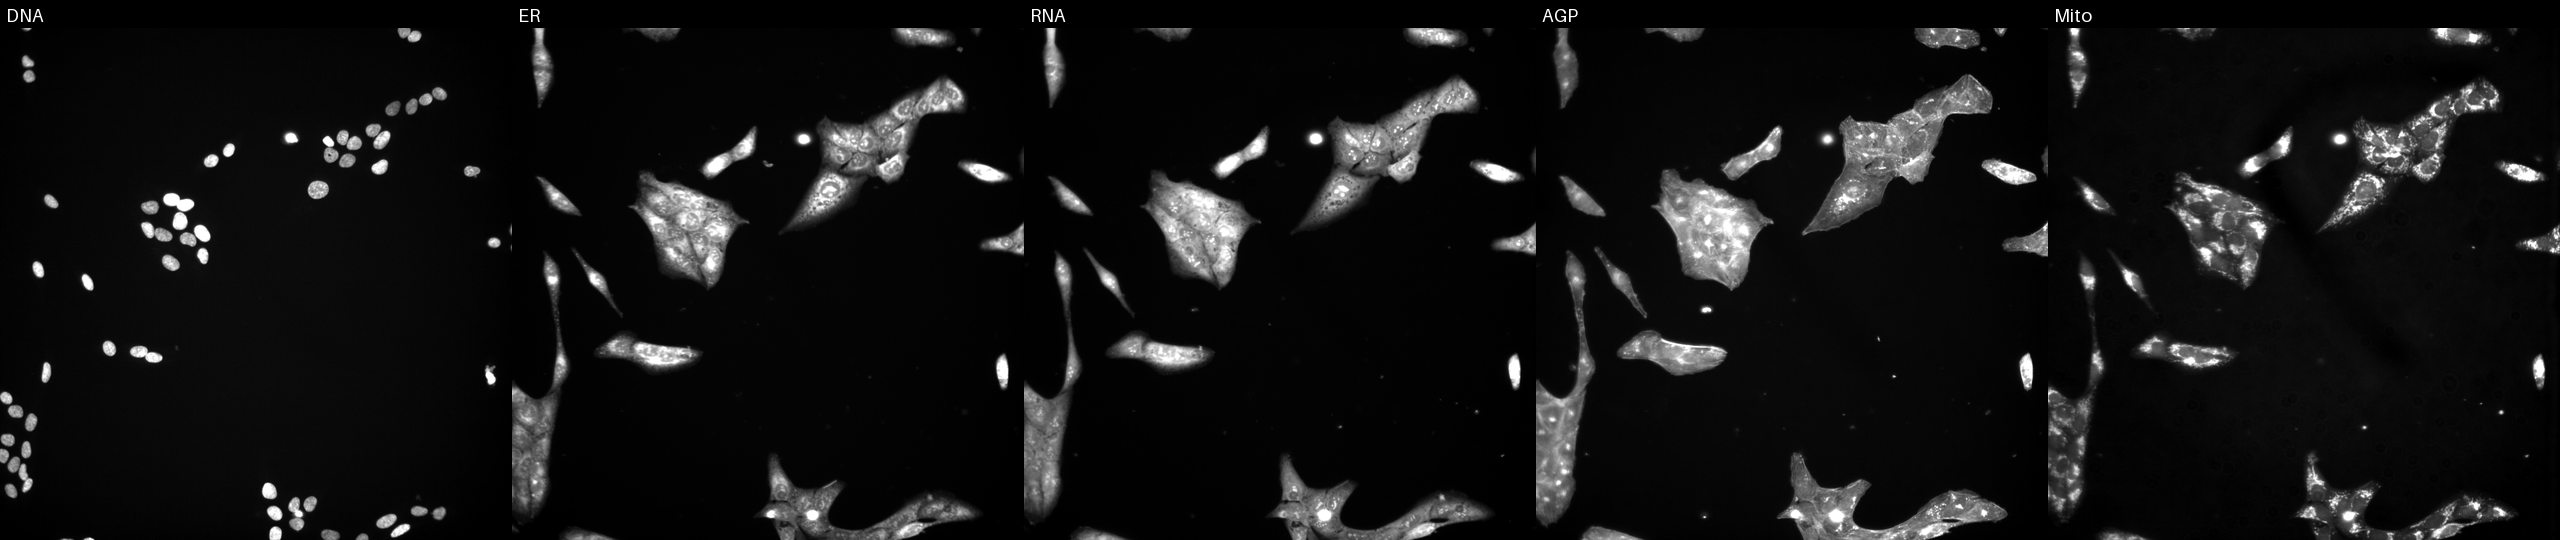
High-content fluorescence microscopy (Cell Painting). Cell line: U2OS. Perturbation: exposed to a small-molecule compound (InChIKey VHHVPDKNKPNKHY-UHFFFAOYSA-N). Channels (left→right): DNA, ER, RNA, AGP, and Mito. Source 3, plate JCPQC053, well G24.